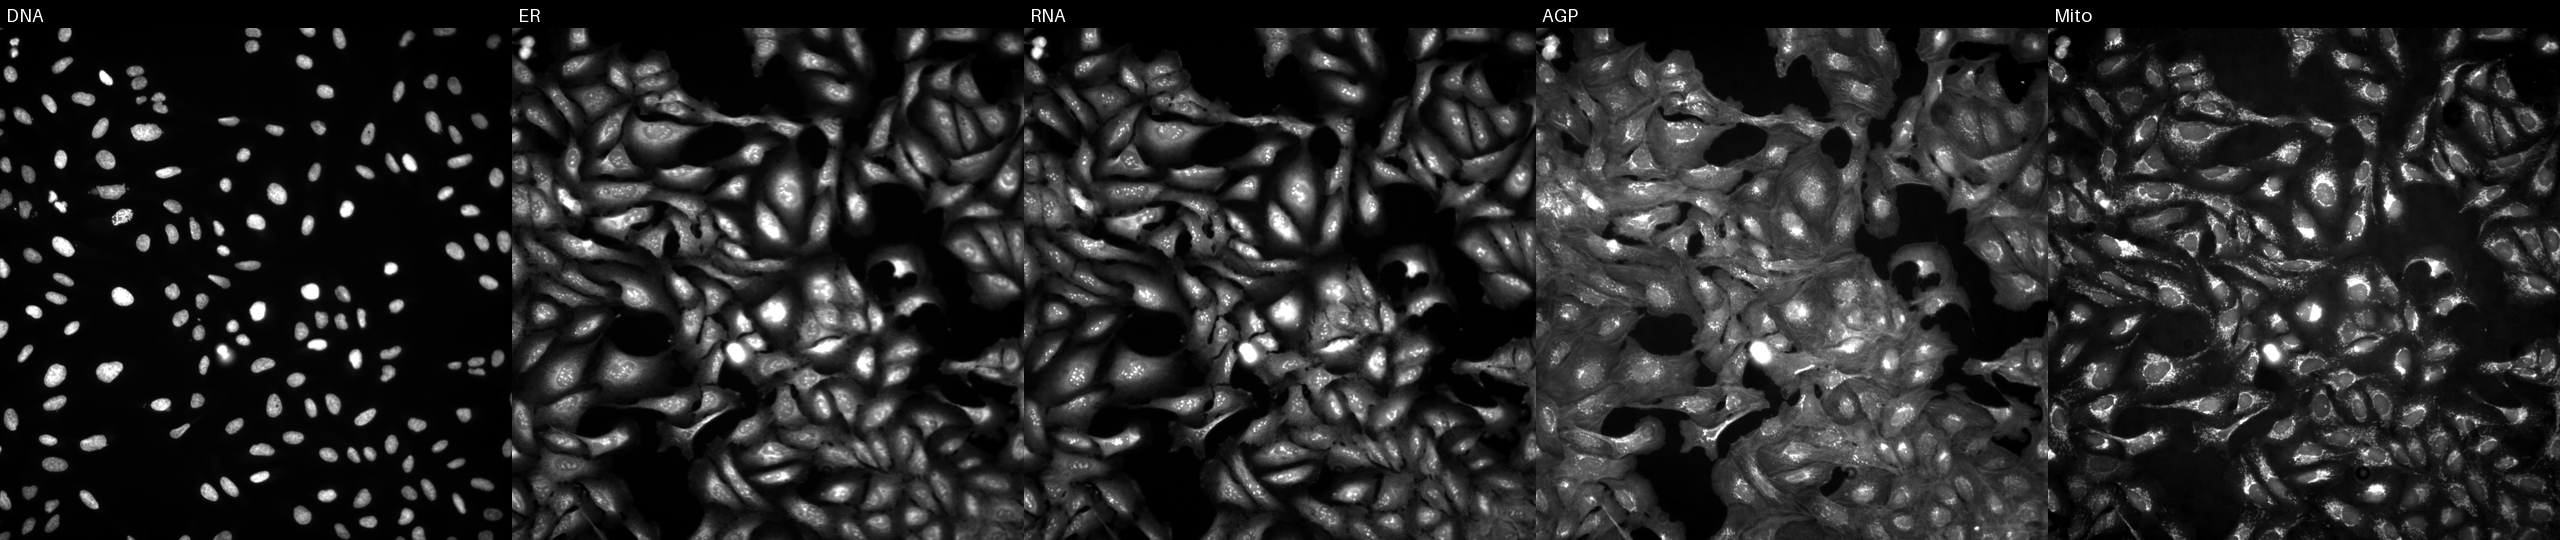
High-content fluorescence microscopy (Cell Painting). Cell line: U2OS. Perturbation: in an empty control well (no perturbation) (JUMP id JCP2022_999999). Panels show, left to right, DNA (nuclei); ER (endoplasmic reticulum); RNA (nucleoli and cytoplasmic RNA); AGP (actin cytoskeleton, Golgi, and plasma membrane); Mito (mitochondria). Source 4, plate BR00124793, well L17.